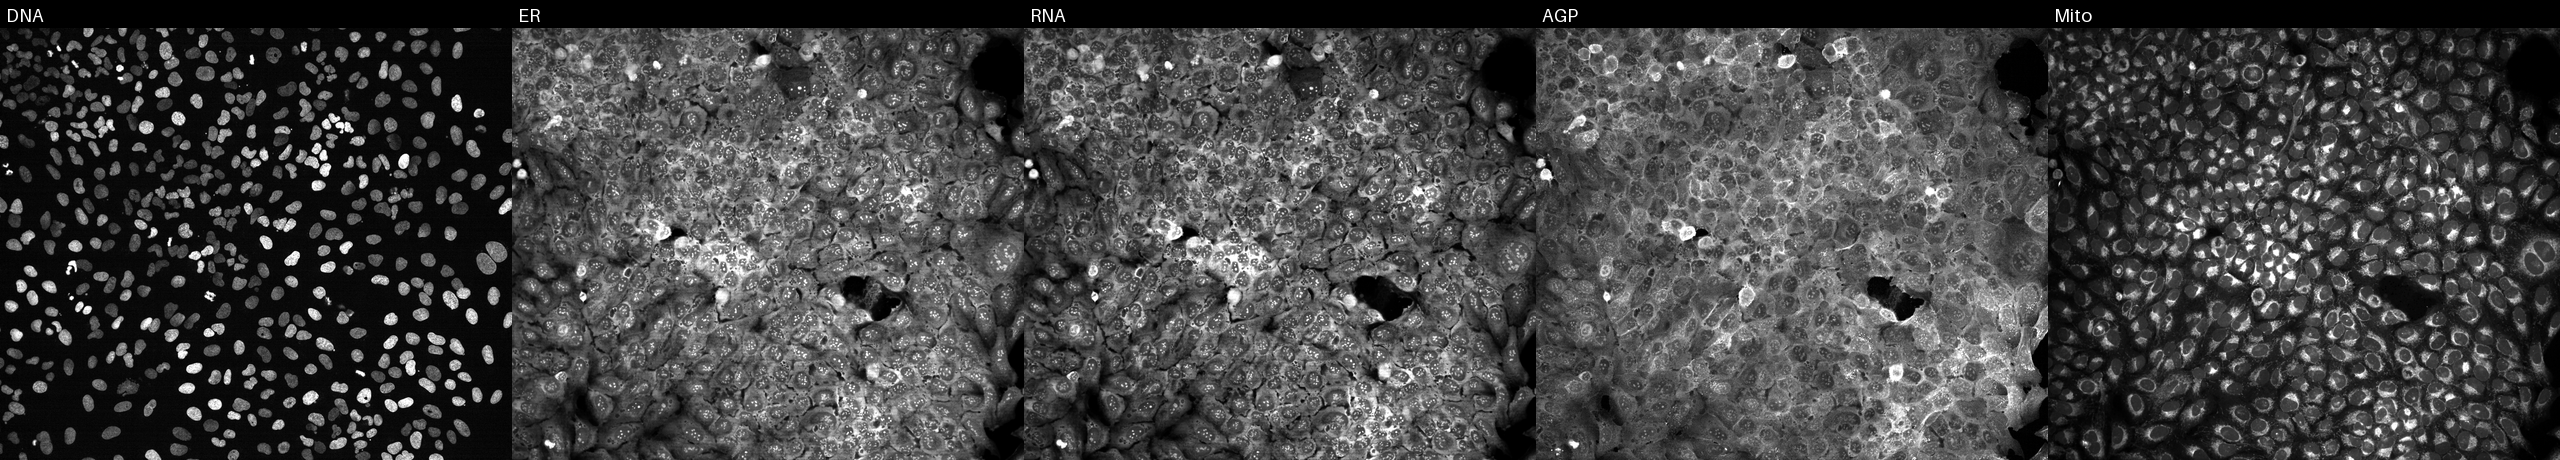
JUMP Cell Painting — CRISPR plate. U2OS cells with GBA knocked out by CRISPR. Panels show, left to right, DNA (nuclei); ER (endoplasmic reticulum); RNA (nucleoli and cytoplasmic RNA); AGP (actin cytoskeleton, Golgi, and plasma membrane); Mito (mitochondria).